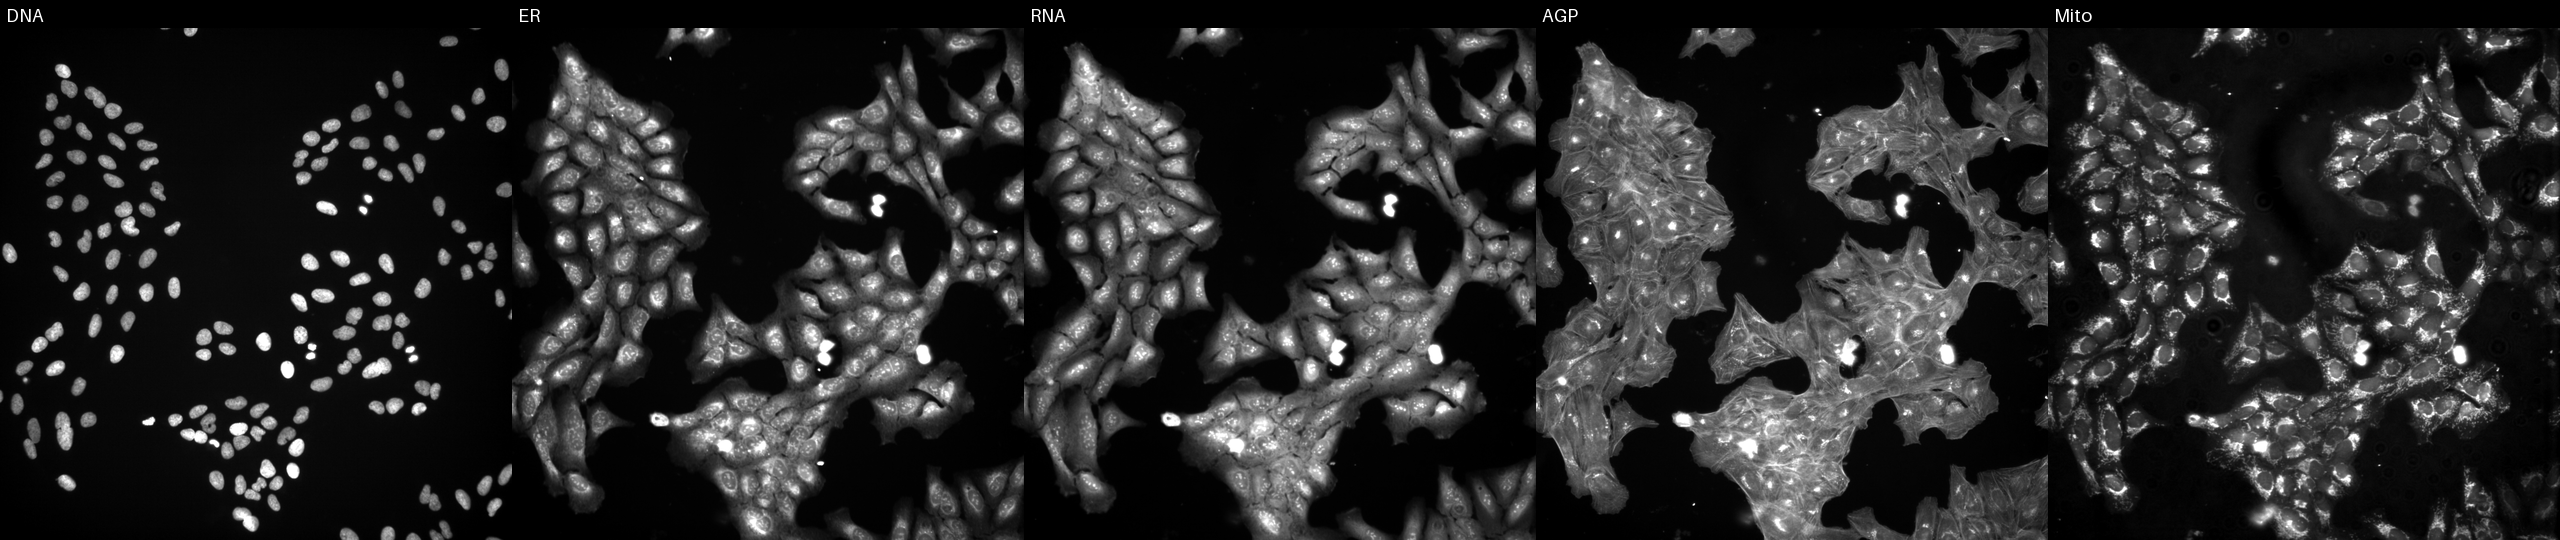
U2OS cells, Cell Painting assay, perturbed with a small-molecule compound (InChIKey PHSPJQZRQAJPPF-UHFFFAOYSA-N). The five panels, left to right, show DNA, ER, RNA, AGP, and Mito. Each panel is percentile-stretched 16-bit fluorescence. Source 3, plate JCPQC053, well B23.